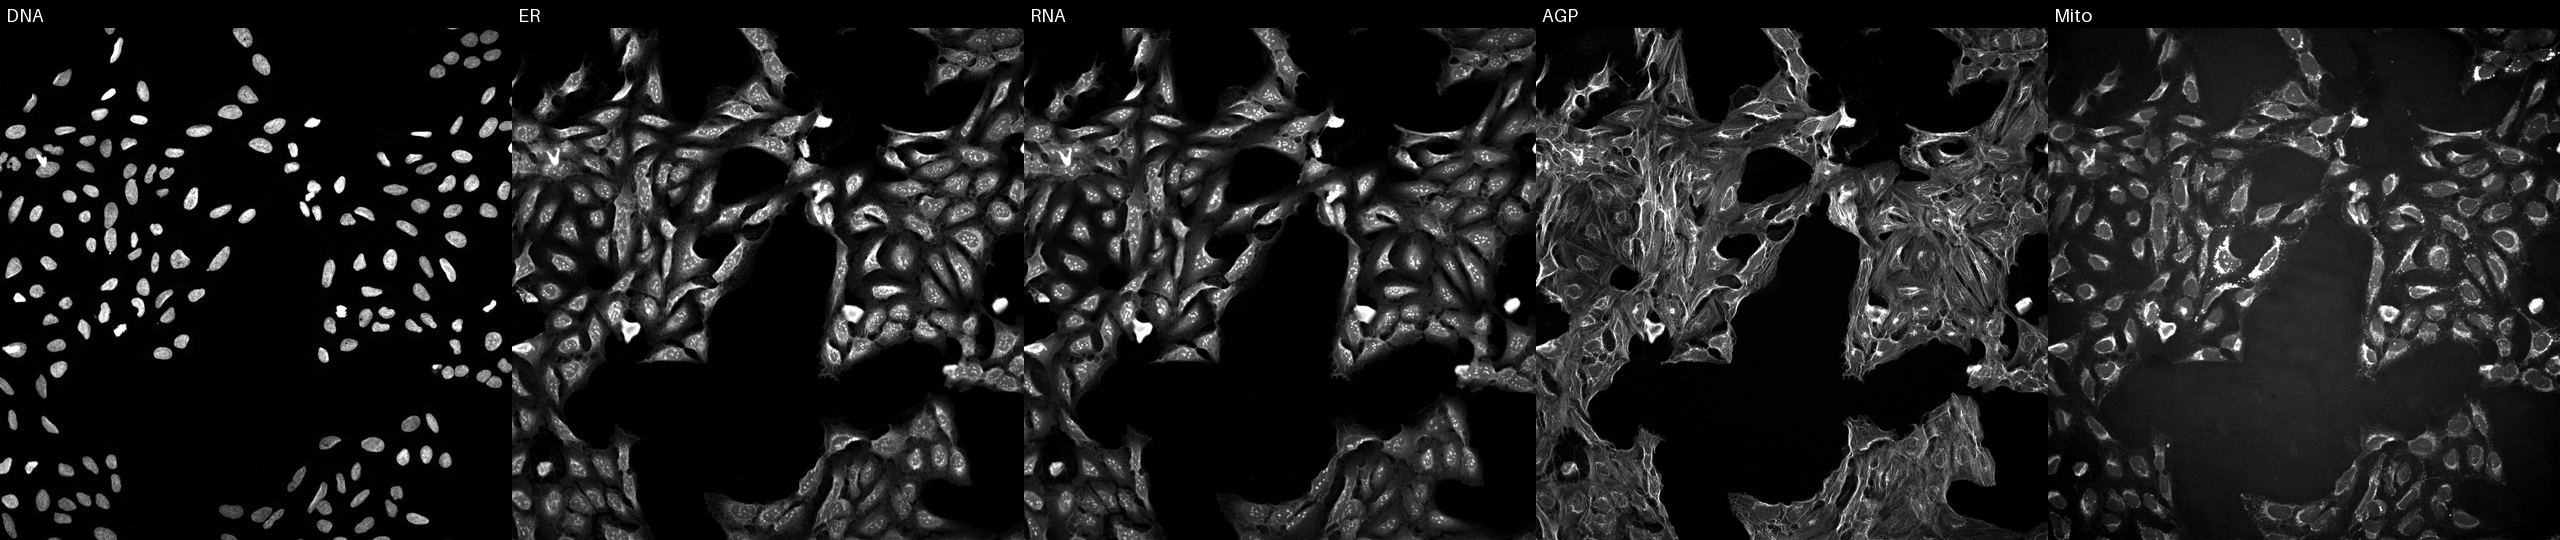
U2OS cells, Cell Painting assay, exposed to a small-molecule compound (InChIKey YGSDEFSMJLZEOE-UHFFFAOYSA-N) [SMILES: O=C(O)c1ccccc1O] (JUMP id JCP2022_108326). The five panels, left to right, show DNA, ER, RNA, AGP, and Mito. Each panel is percentile-stretched 16-bit fluorescence. Source 10, plate Dest210727-153003, well A04.